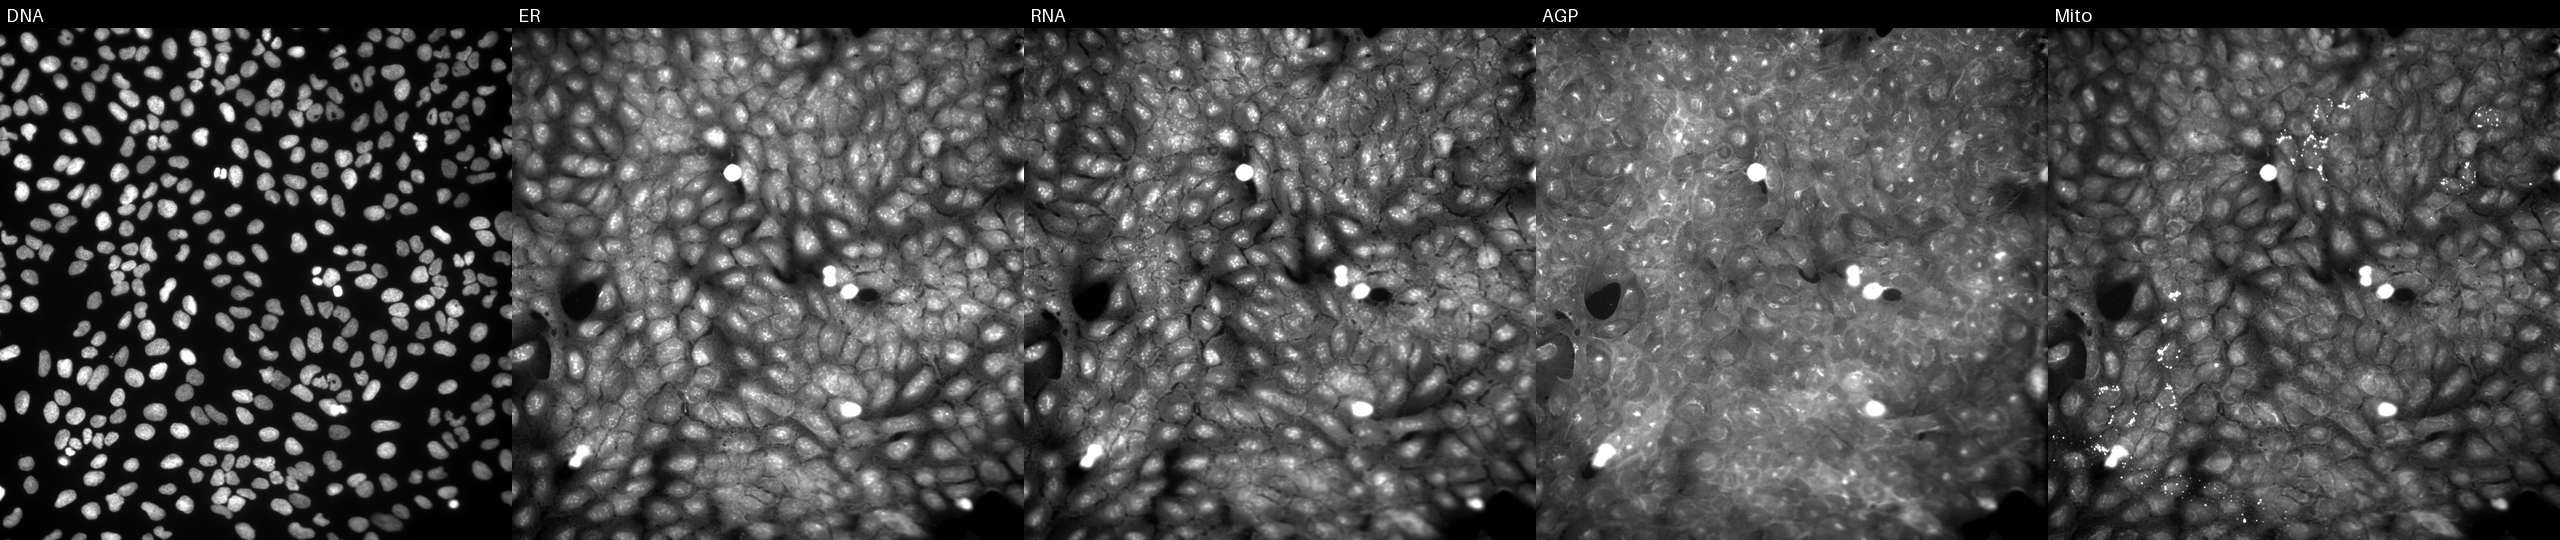
JUMP Cell Painting — COMPOUND plate. U2OS cells treated with a small-molecule compound (InChIKey SAOLVHFXHTZATP-UHFFFAOYSA-N) (JUMP id JCP2022_081951). Channels (left→right): Hoechst 33342, concanavalin A, SYTO 14, phalloidin and WGA, MitoTracker.